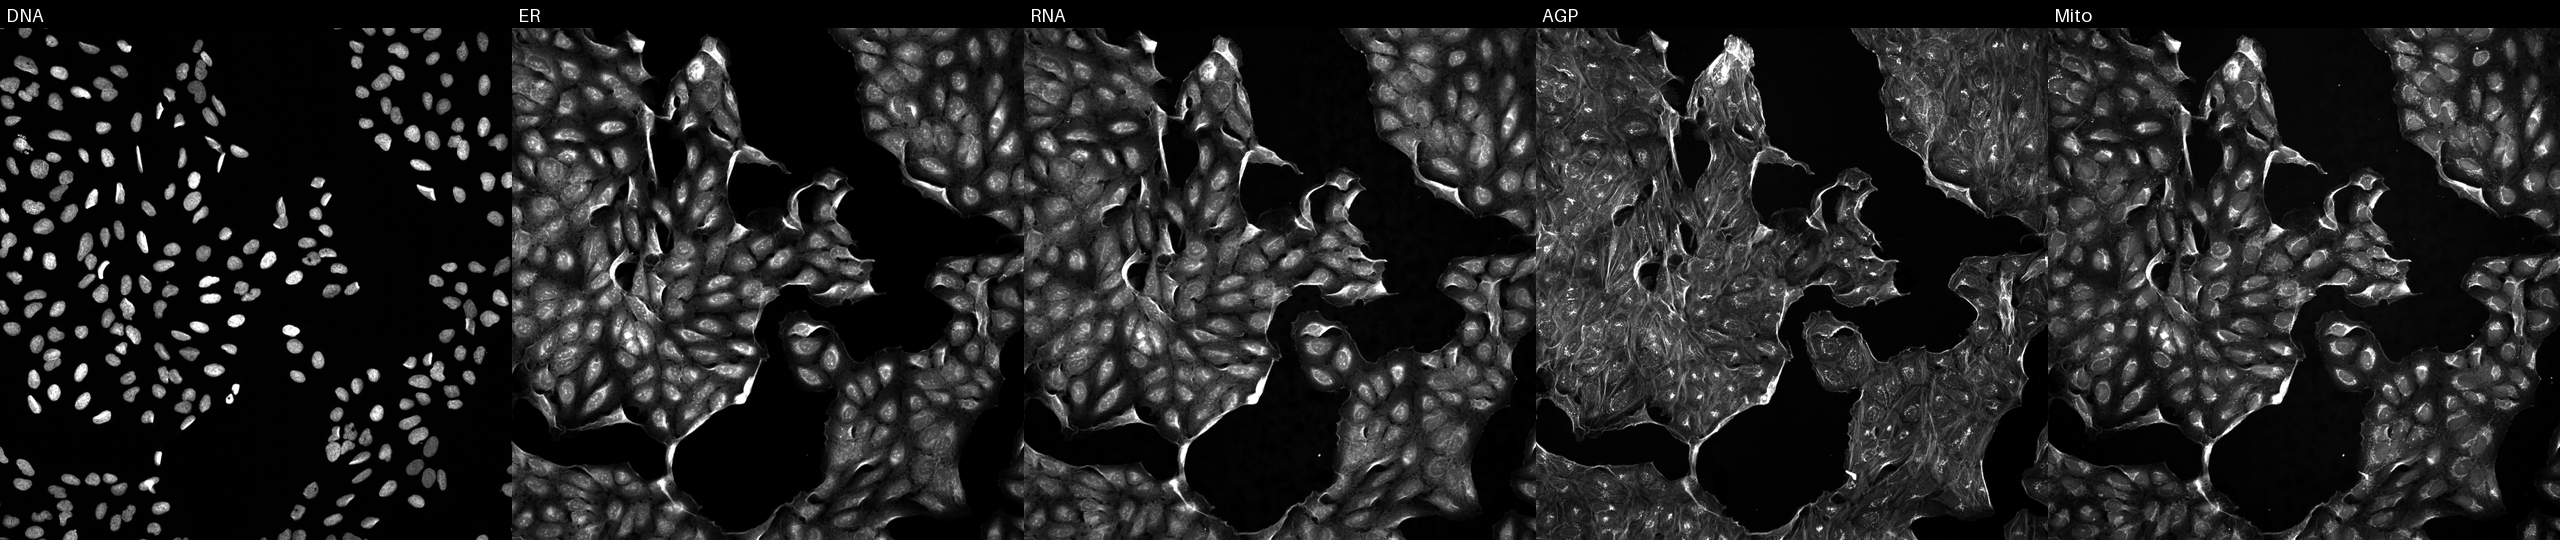
JUMP Cell Painting — COMPOUND plate. U2OS cells perturbed with a small-molecule compound (InChIKey JXRYLCYCCFOYKR-UHFFFAOYSA-N). The five panels, left to right, show Hoechst 33342, concanavalin A, SYTO 14, phalloidin and WGA, MitoTracker. Source 5, plate APTJUM105, well C03.